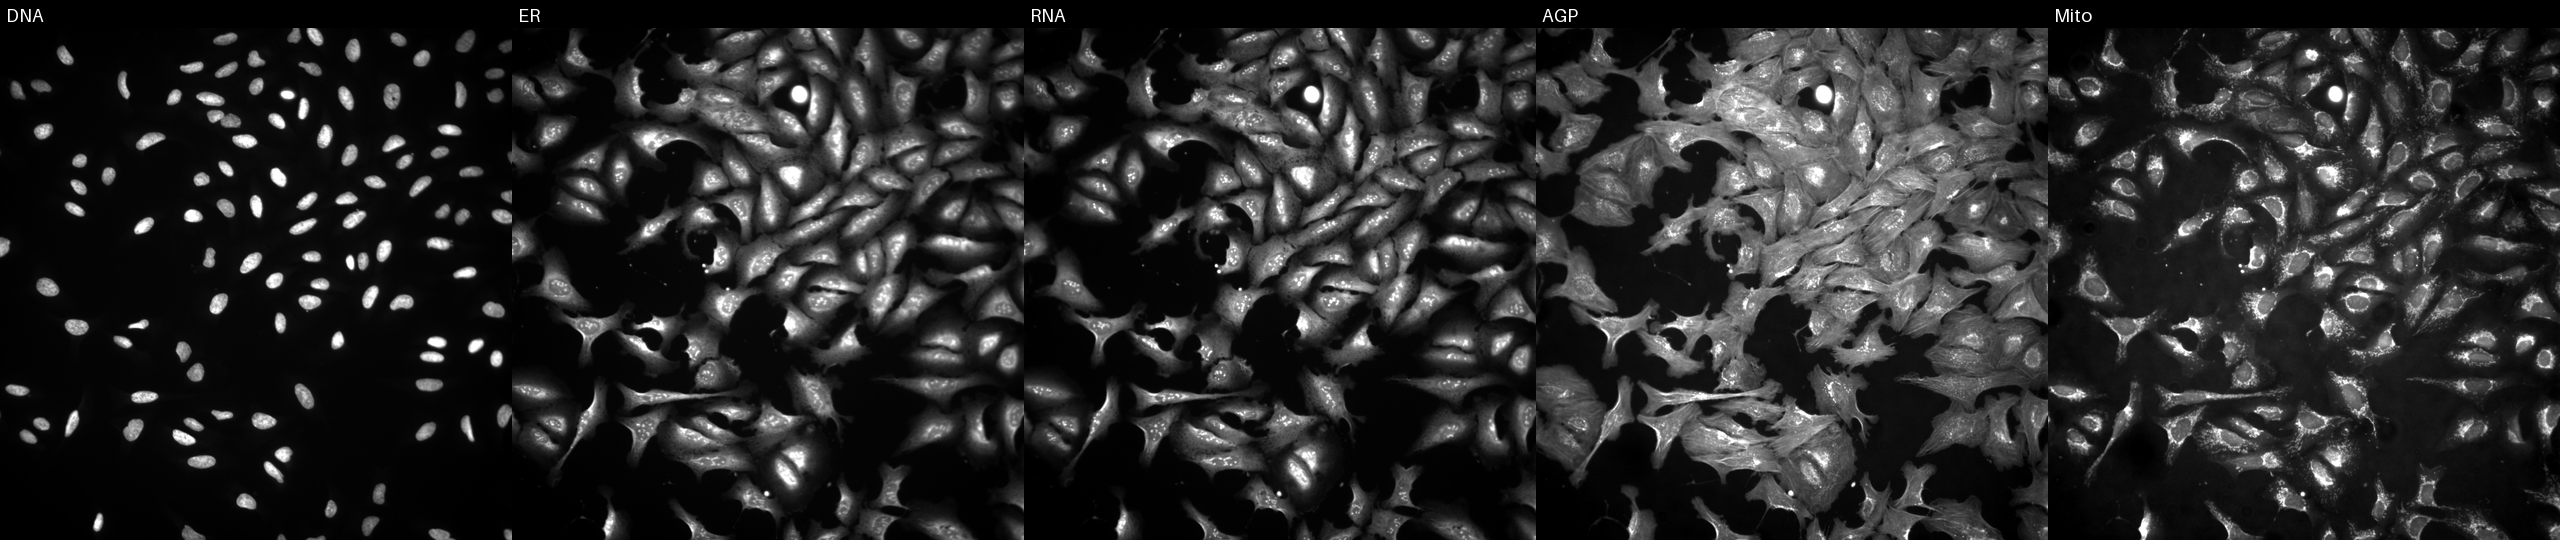
High-content fluorescence microscopy (Cell Painting). Cell line: U2OS. Perturbation: with H2BC18 overexpressed (ORF). From left to right: DNA (nuclei); ER (endoplasmic reticulum); RNA (nucleoli and cytoplasmic RNA); AGP (actin cytoskeleton, Golgi, and plasma membrane); Mito (mitochondria).